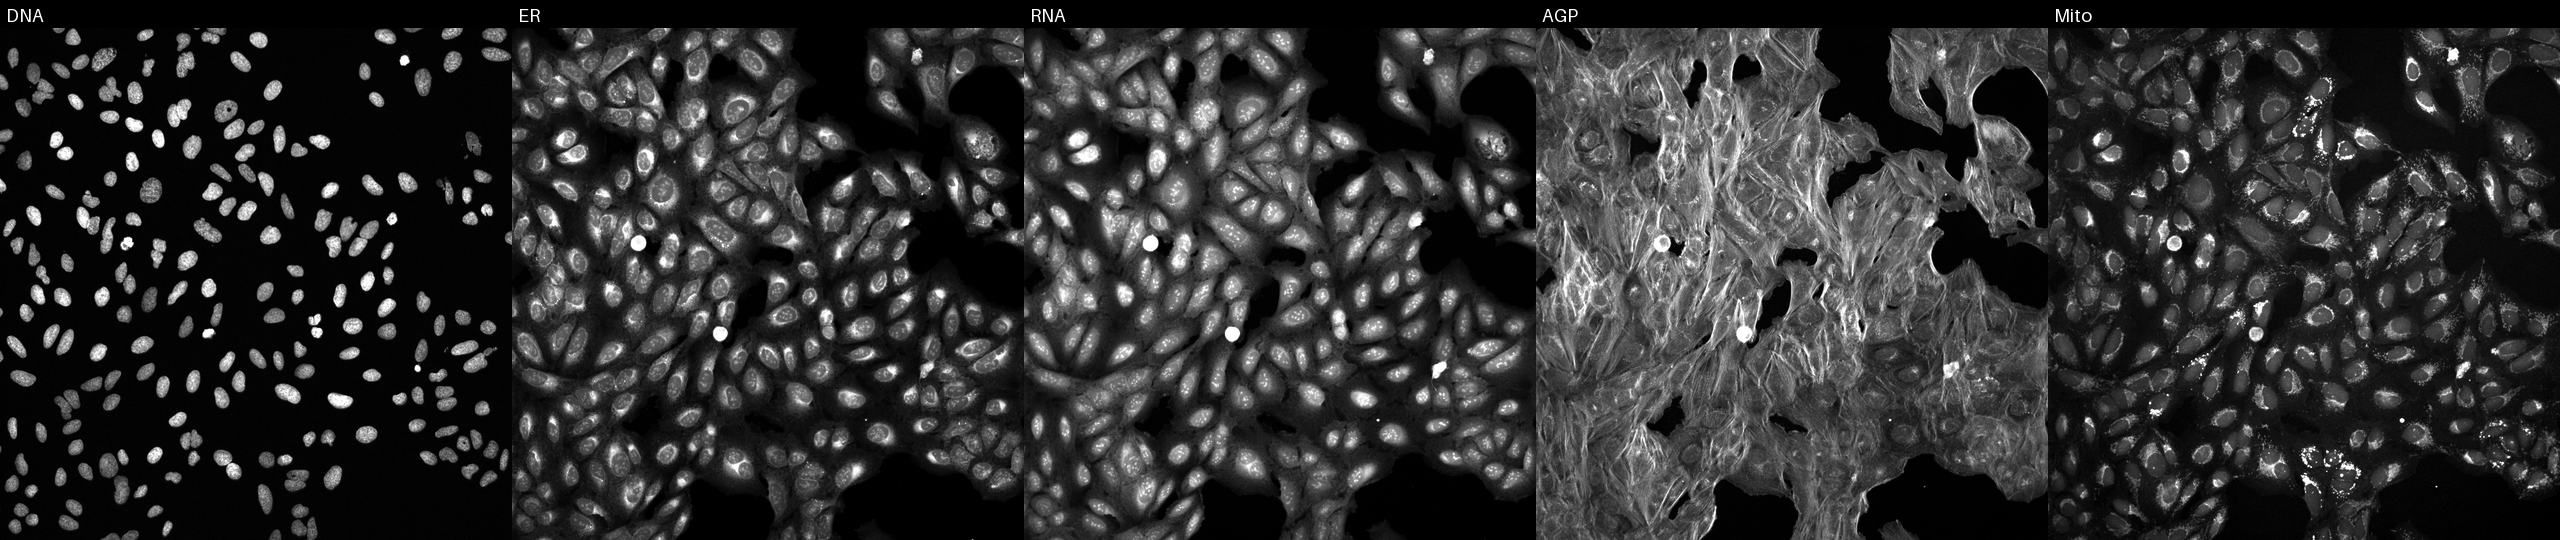
JUMP Cell Painting — TARGET2 plate. U2OS cells perturbed with a small-molecule compound (InChIKey JBIMVDZLSHOPLA-UHFFFAOYSA-N) (JUMP id JCP2022_038675). Panels show, left to right, Hoechst 33342, concanavalin A, SYTO 14, phalloidin and WGA, MitoTracker. Source 6, plate 110000293081, well I22.